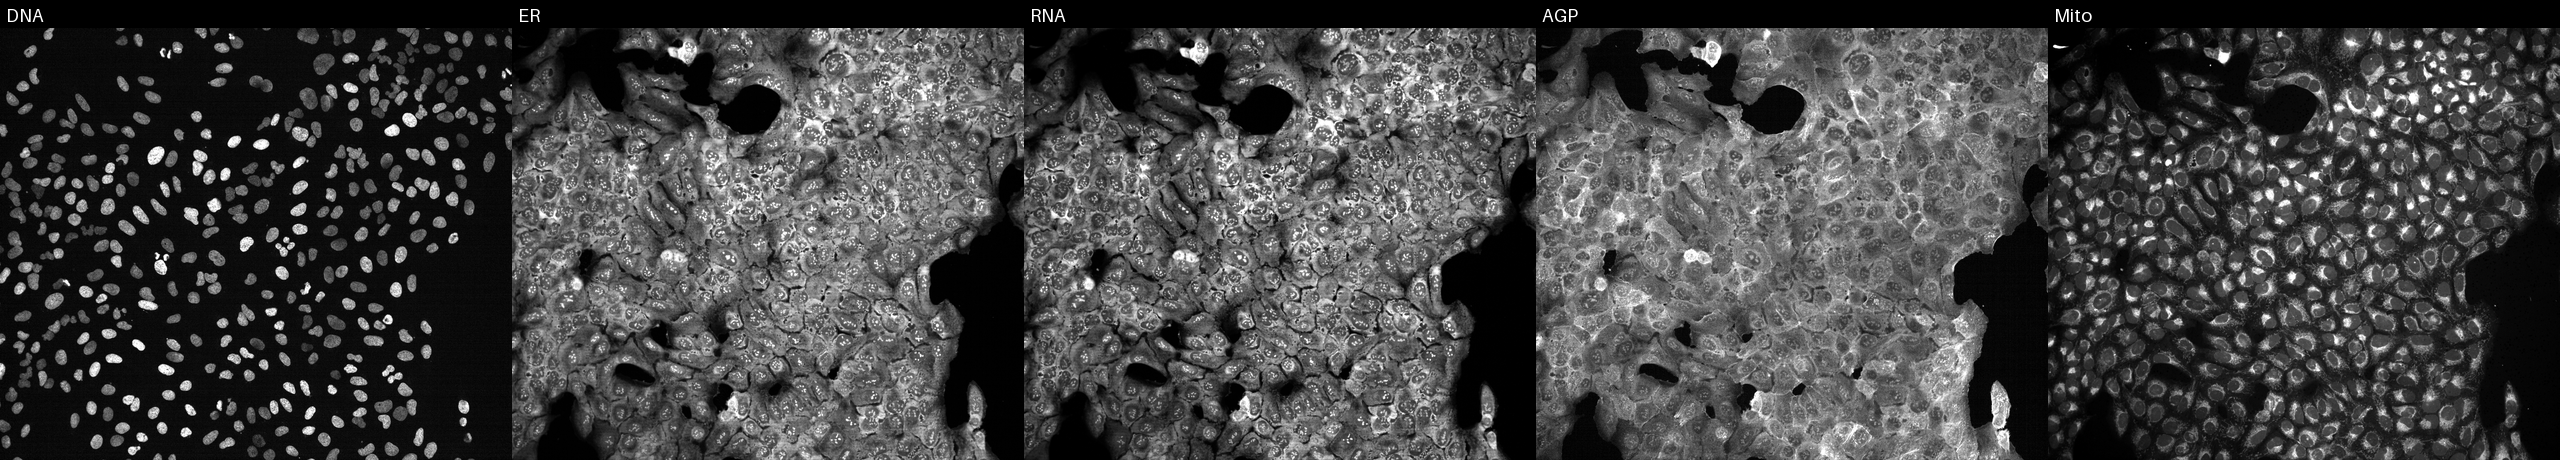
Five-channel Cell Painting image of U2OS cells following CRISPR knockout of VEGFA. Panels show, left to right, DNA, ER, RNA, AGP, and Mito.